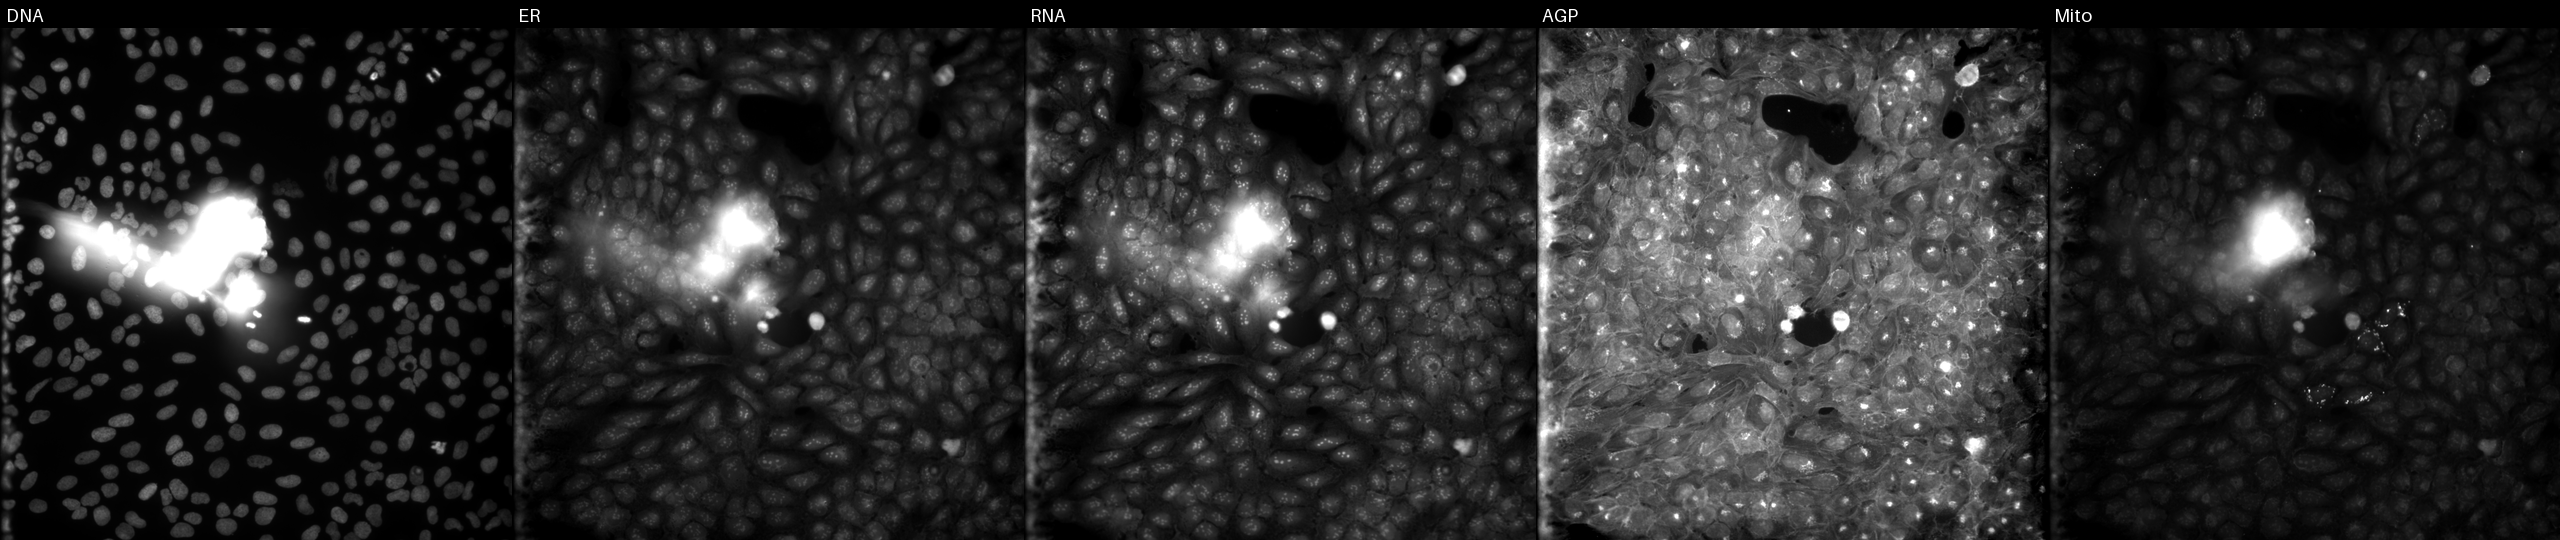
High-content fluorescence microscopy (Cell Painting). Cell line: U2OS. Perturbation: exposed to a small-molecule compound (InChIKey IZKDSSXDJUOGEM-UHFFFAOYSA-N) (JUMP id JCP2022_038309). Channels (left→right): DNA (nuclei); ER (endoplasmic reticulum); RNA (nucleoli and cytoplasmic RNA); AGP (actin cytoskeleton, Golgi, and plasma membrane); Mito (mitochondria). Source 9, plate GR00003381, well A20.